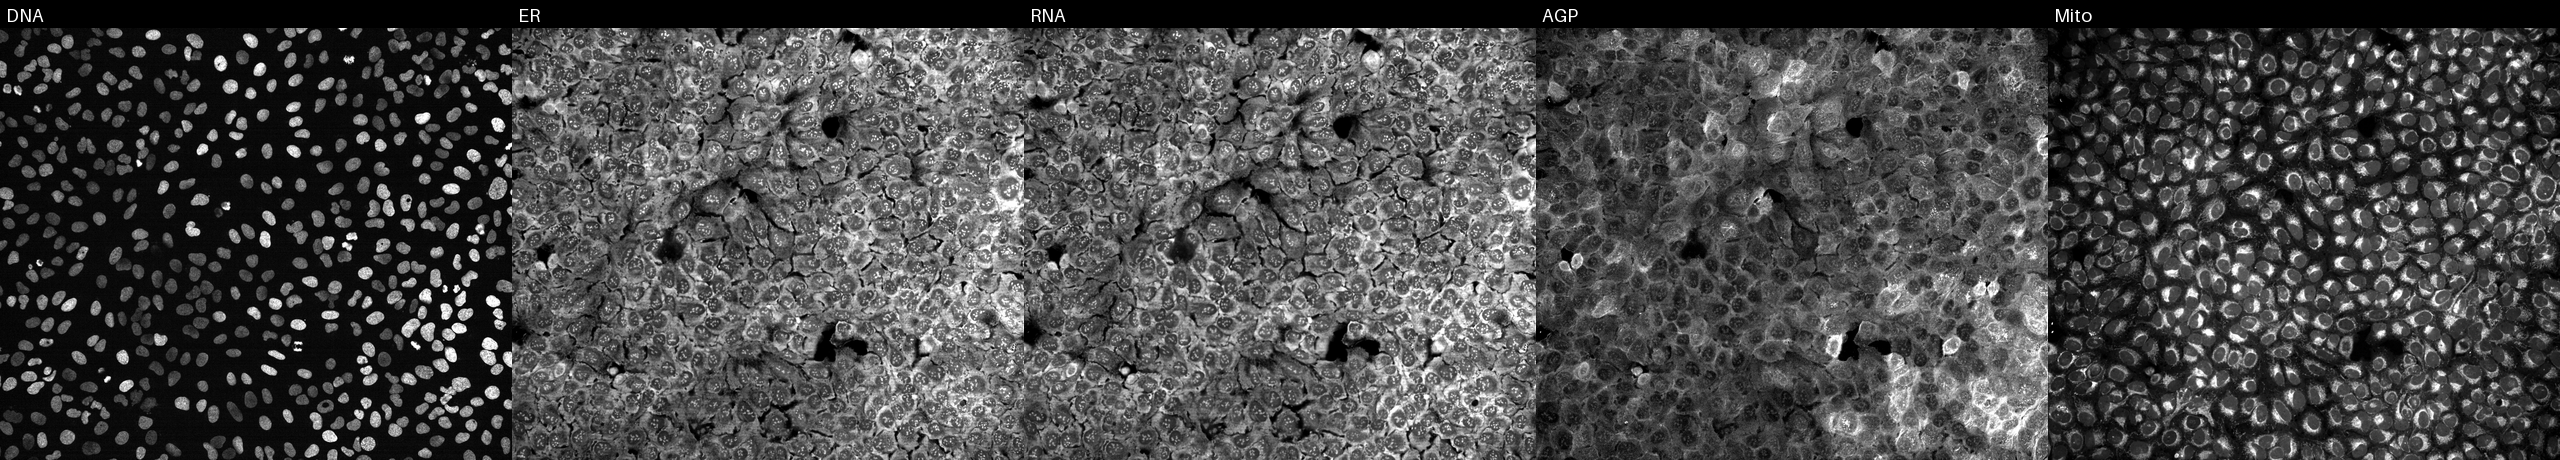
U2OS cells, Cell Painting assay, with a non-targeting CRISPR guide (negative control) (JUMP id JCP2022_800002). The five panels, left to right, show DNA (nuclei); ER (endoplasmic reticulum); RNA (nucleoli and cytoplasmic RNA); AGP (actin cytoskeleton, Golgi, and plasma membrane); Mito (mitochondria). Each panel is percentile-stretched 16-bit fluorescence.